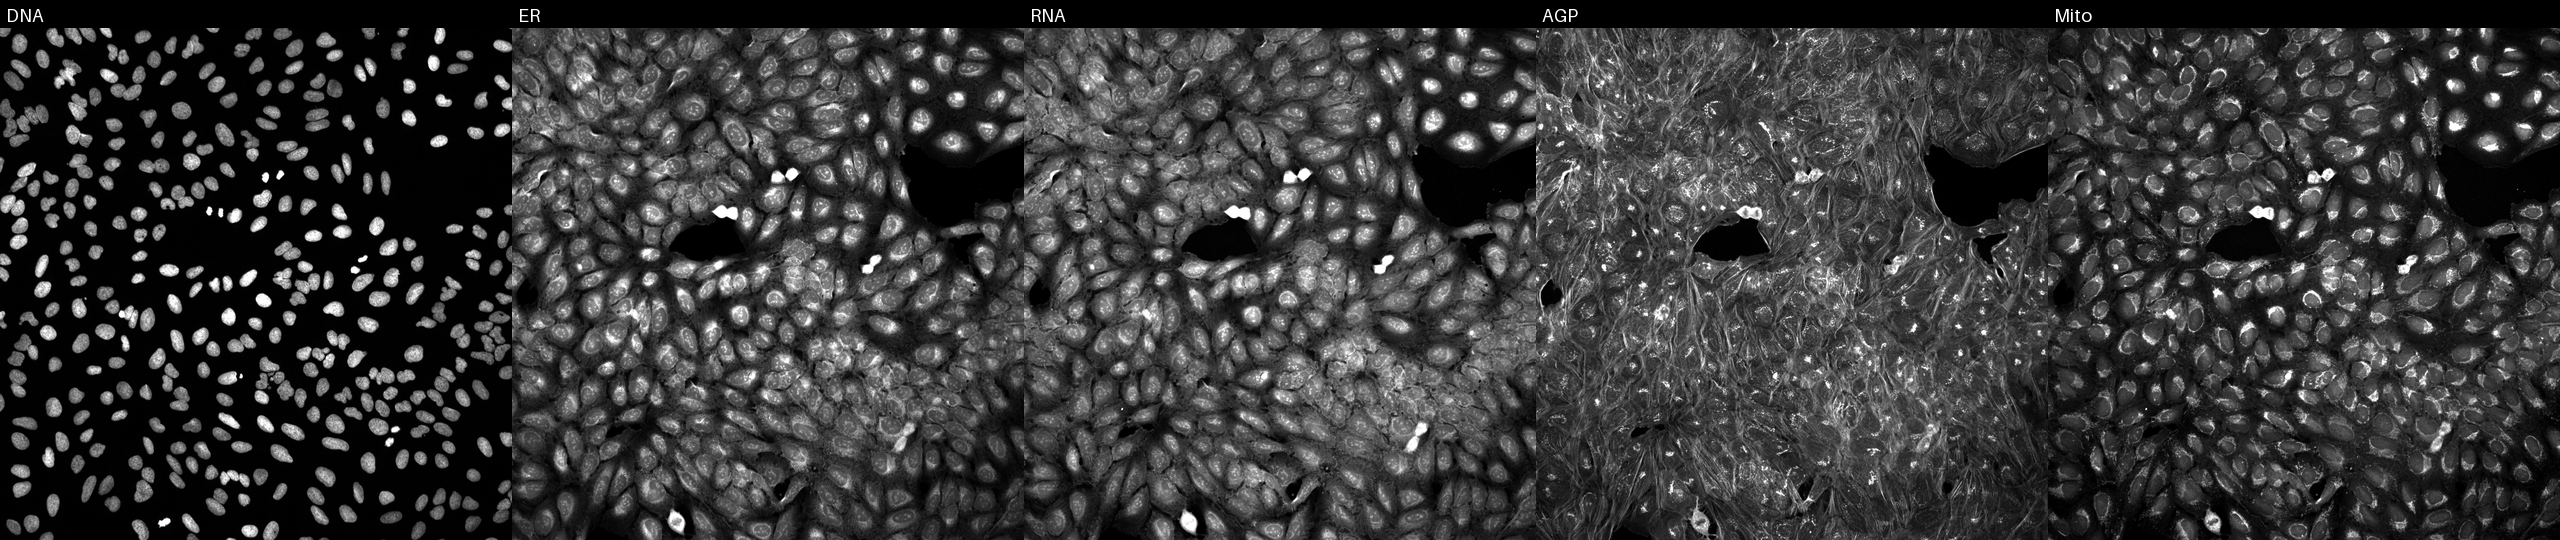
Five-channel Cell Painting image of U2OS cells perturbed with a small-molecule compound (InChIKey WRLVHADVOGFZOZ-UHFFFAOYSA-N) (JUMP id JCP2022_100688). From left to right: Hoechst 33342, concanavalin A, SYTO 14, phalloidin and WGA, MitoTracker. Source 5, plate ACPJUM012, well F18.